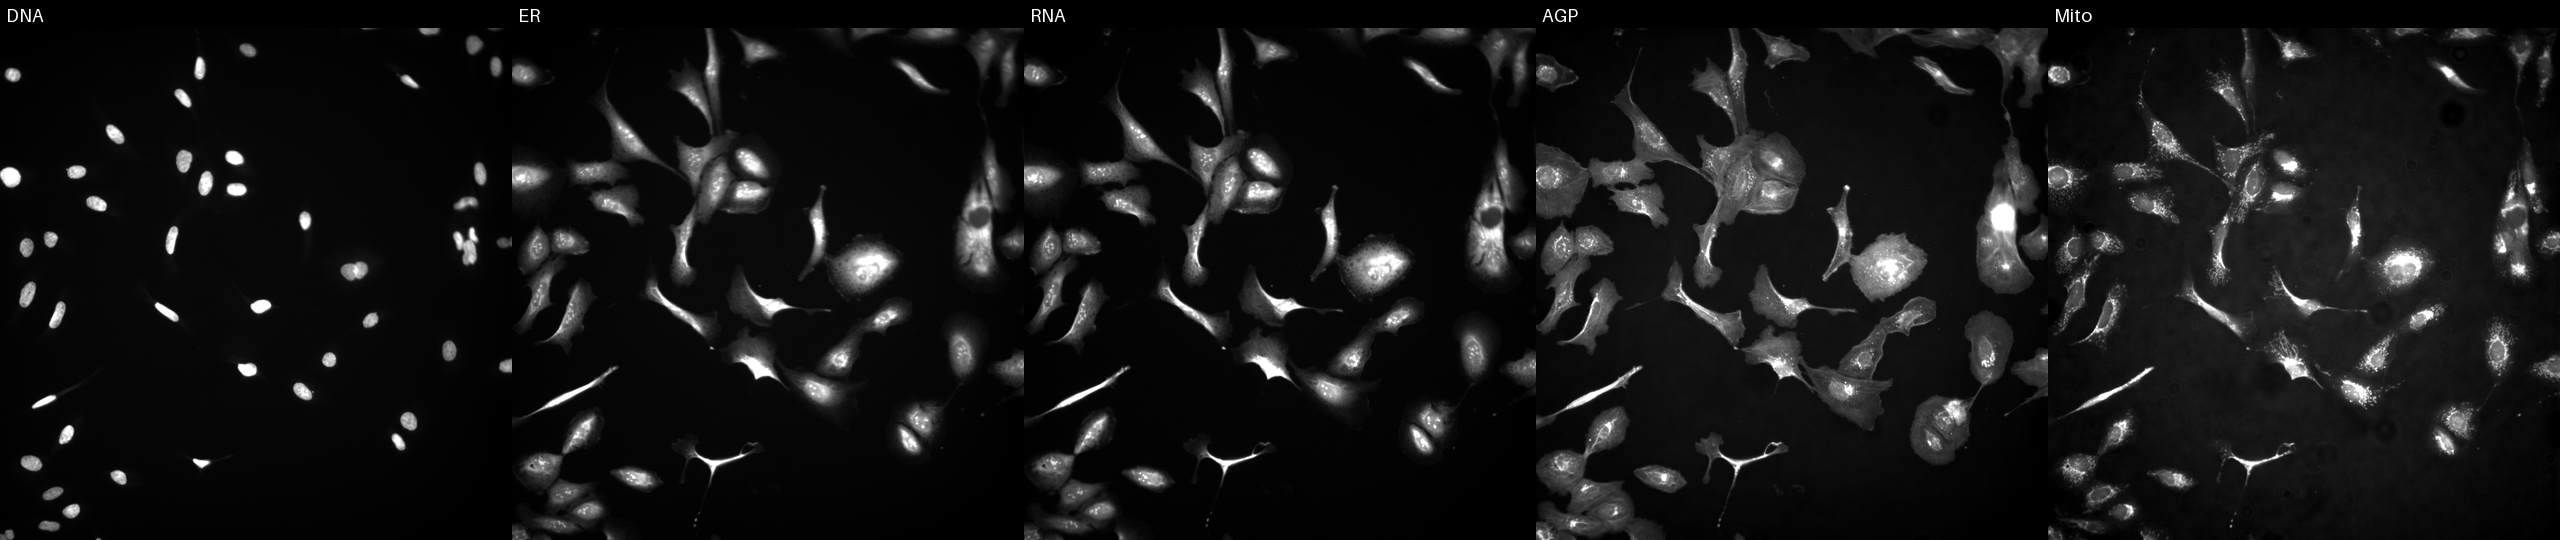
JUMP Cell Painting — ORF plate. U2OS cells transduced with an ORF construct for CTCFL (JUMP id JCP2022_908947). The five panels, left to right, show Hoechst 33342, concanavalin A, SYTO 14, phalloidin and WGA, MitoTracker. Source 4, plate BR00117035, well C18.